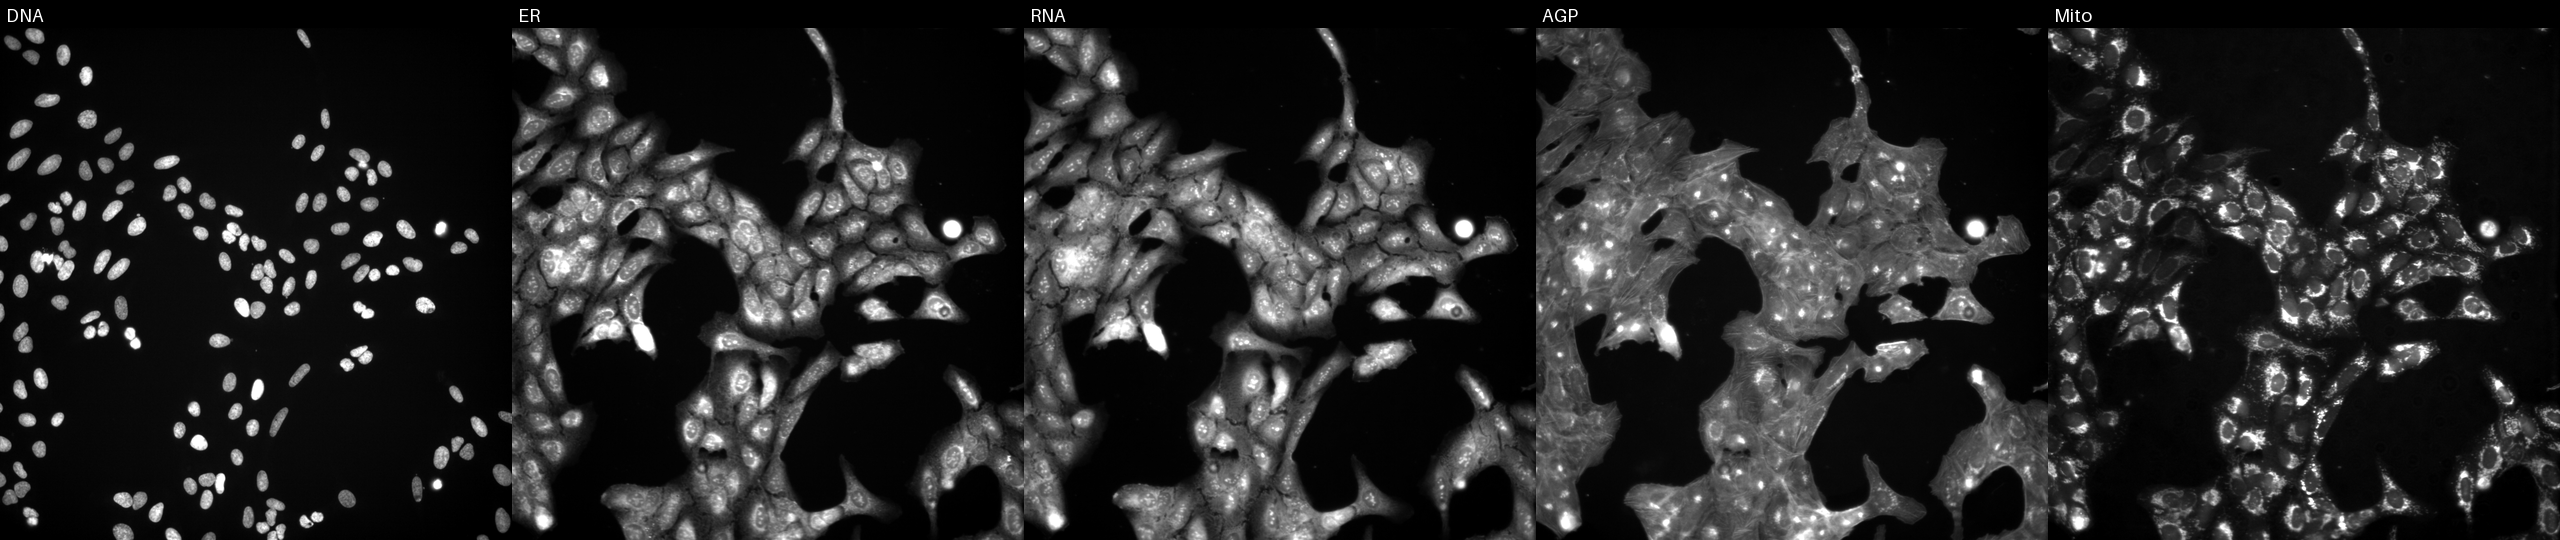
High-content fluorescence microscopy (Cell Painting). Cell line: U2OS. Perturbation: treated with a small-molecule compound (JUMP id JCP2022_000272). Panels show, left to right, Hoechst 33342, concanavalin A, SYTO 14, phalloidin and WGA, MitoTracker.